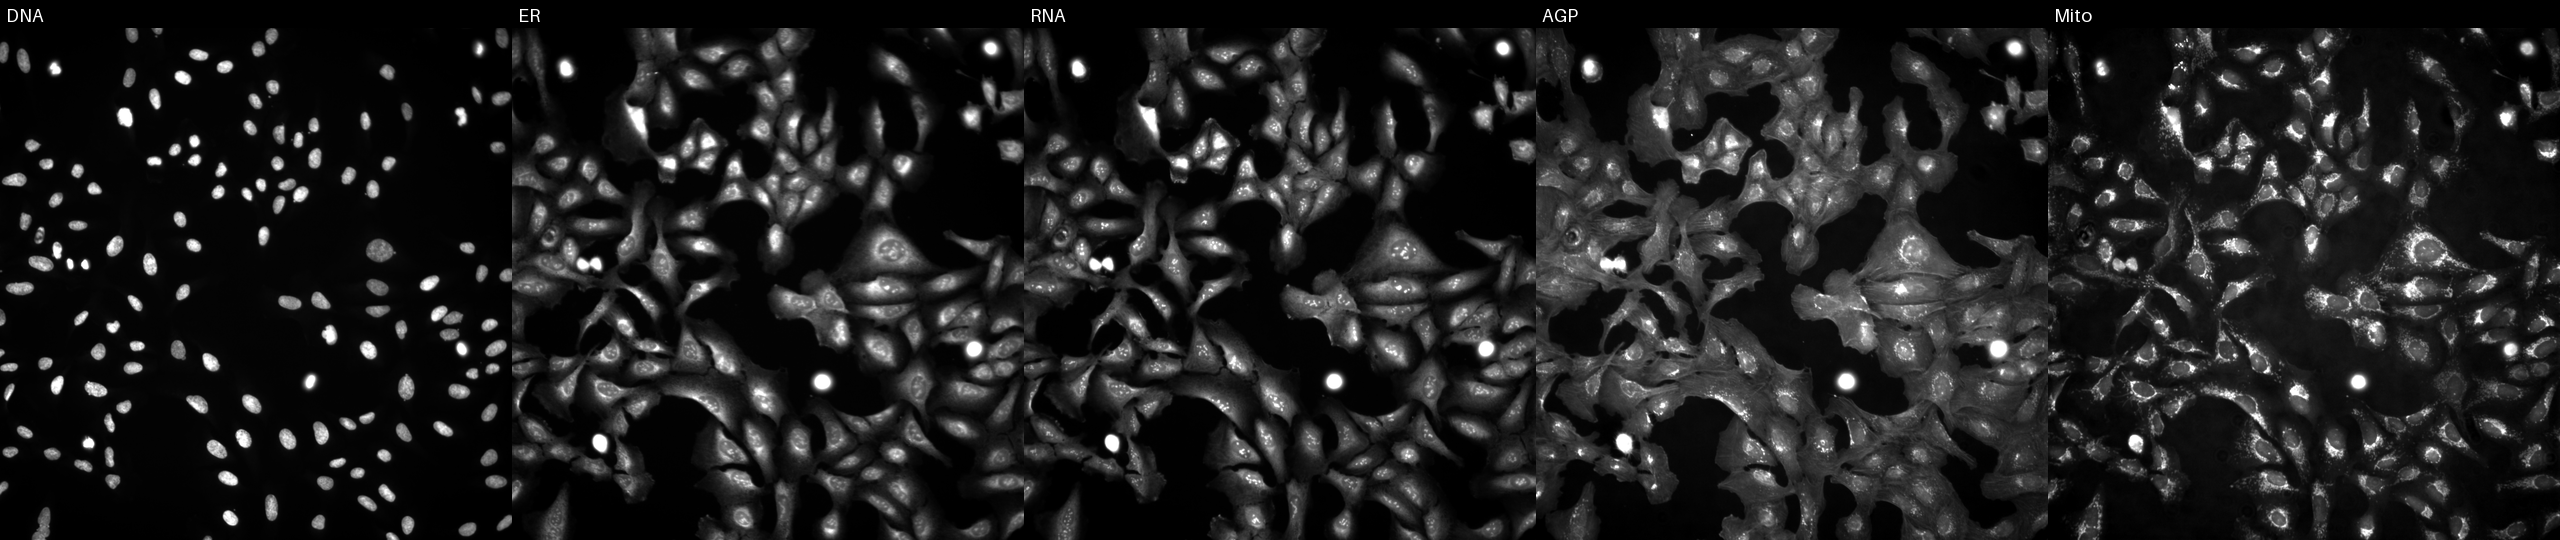
High-content fluorescence microscopy (Cell Painting). Cell line: U2OS. Perturbation: untreated (empty-well control) (JUMP id JCP2022_999999). Channels (left→right): DNA (nuclei); ER (endoplasmic reticulum); RNA (nucleoli and cytoplasmic RNA); AGP (actin cytoskeleton, Golgi, and plasma membrane); Mito (mitochondria).